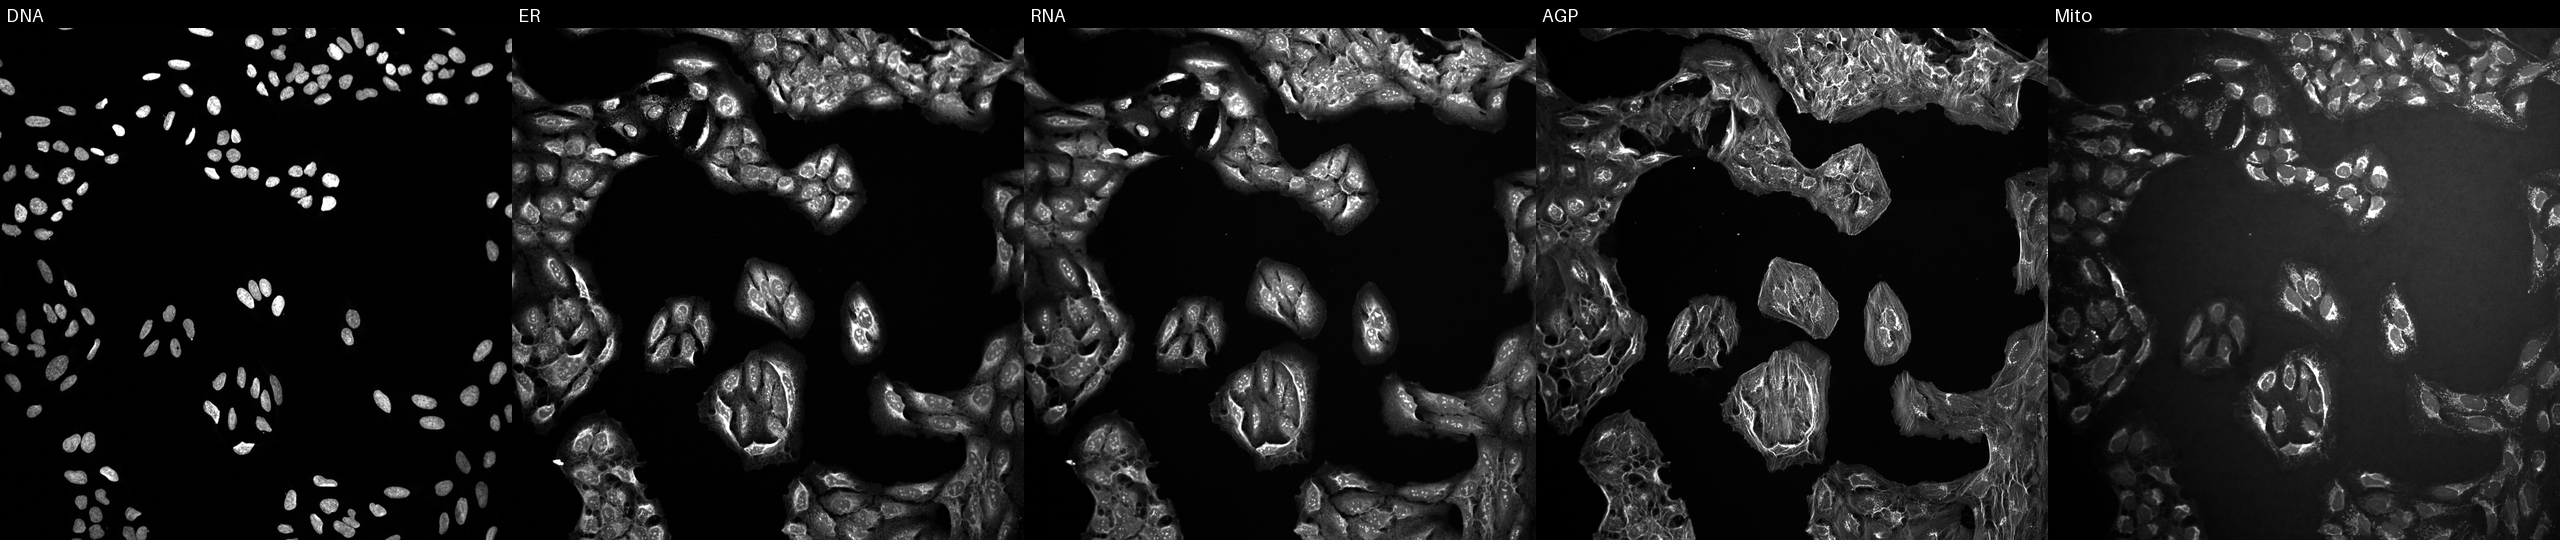
High-content fluorescence microscopy (Cell Painting). Cell line: U2OS. Perturbation: untreated (empty-well control) (JUMP id JCP2022_999999). The five panels, left to right, show DNA, ER, RNA, AGP, and Mito.